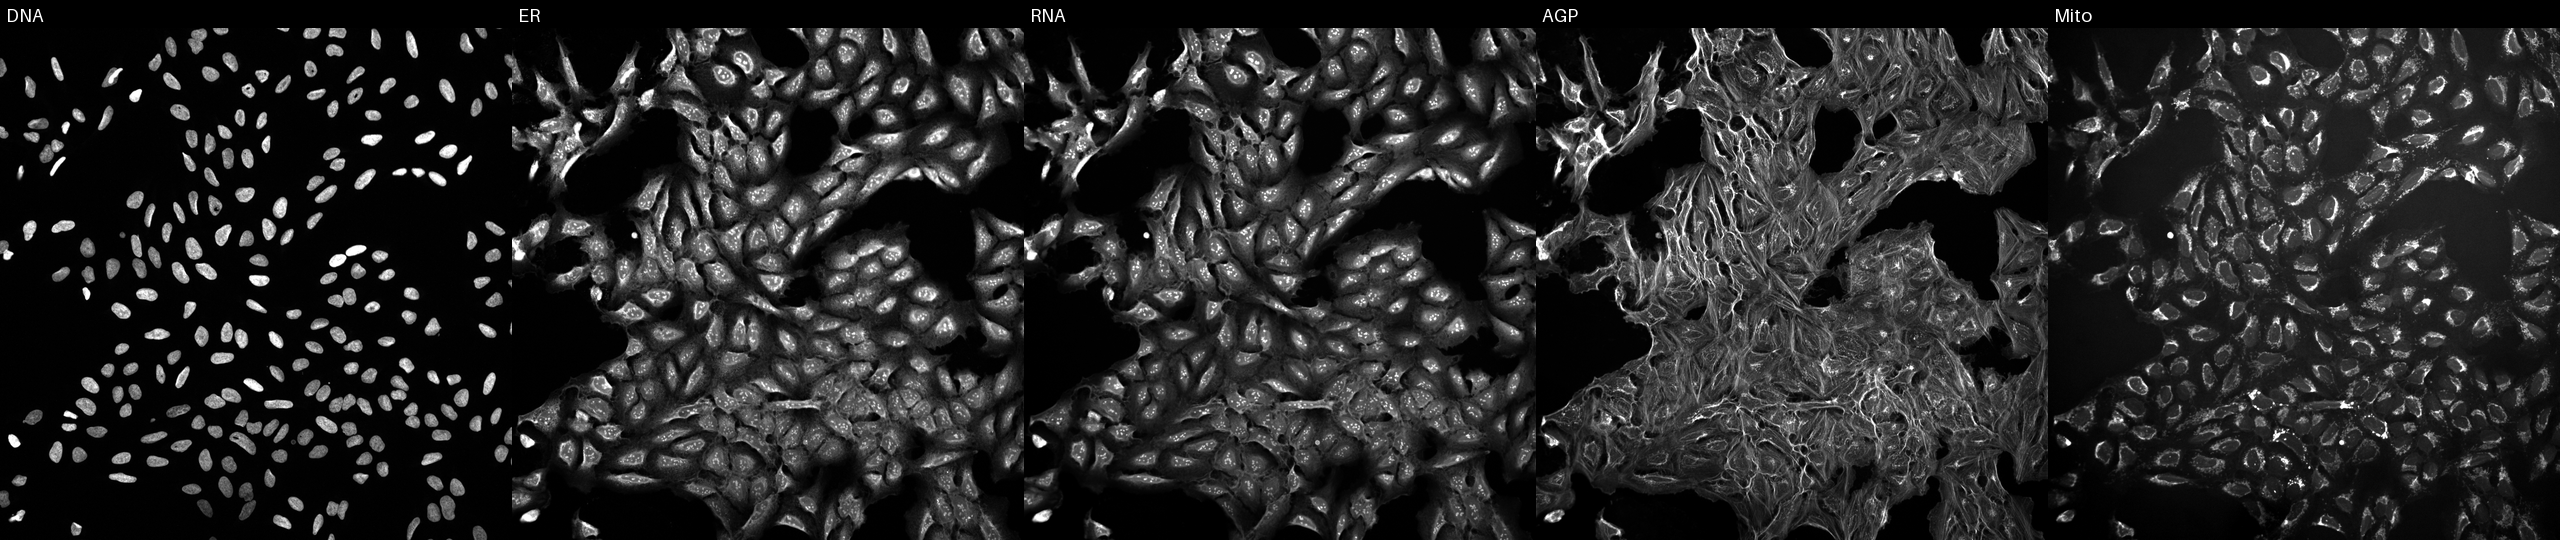
This image strip shows the five Cell Painting channels for a single field of U2OS cells perturbed with a small-molecule compound (InChIKey NDNKNUMSTIMSHQ-UHFFFAOYSA-N) (JUMP id JCP2022_058288). Panels show, left to right, Hoechst 33342, concanavalin A, SYTO 14, phalloidin and WGA, MitoTracker.